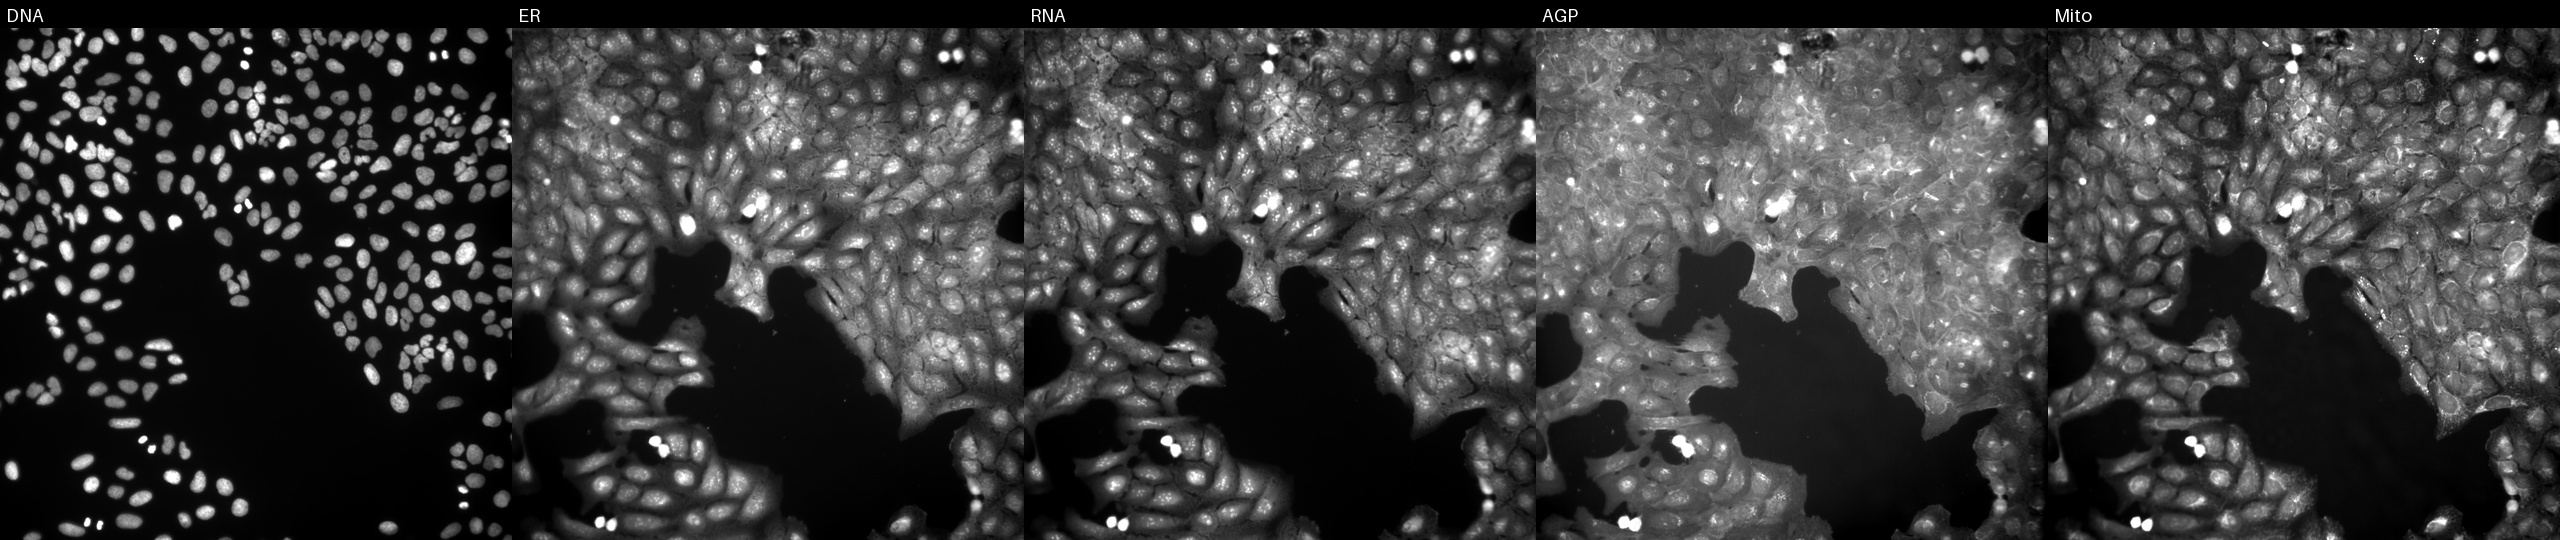
Panels show, left to right, DNA, ER, RNA, AGP, and Mito. U2OS osteosarcoma cells treated with a small-molecule compound (InChIKey MFRNSWHBPVSSKT-UHFFFAOYSA-N) (JUMP id JCP2022_053838). Cell Painting assay, JUMP-CP dataset. Source 9, plate GR00003381, well F42.